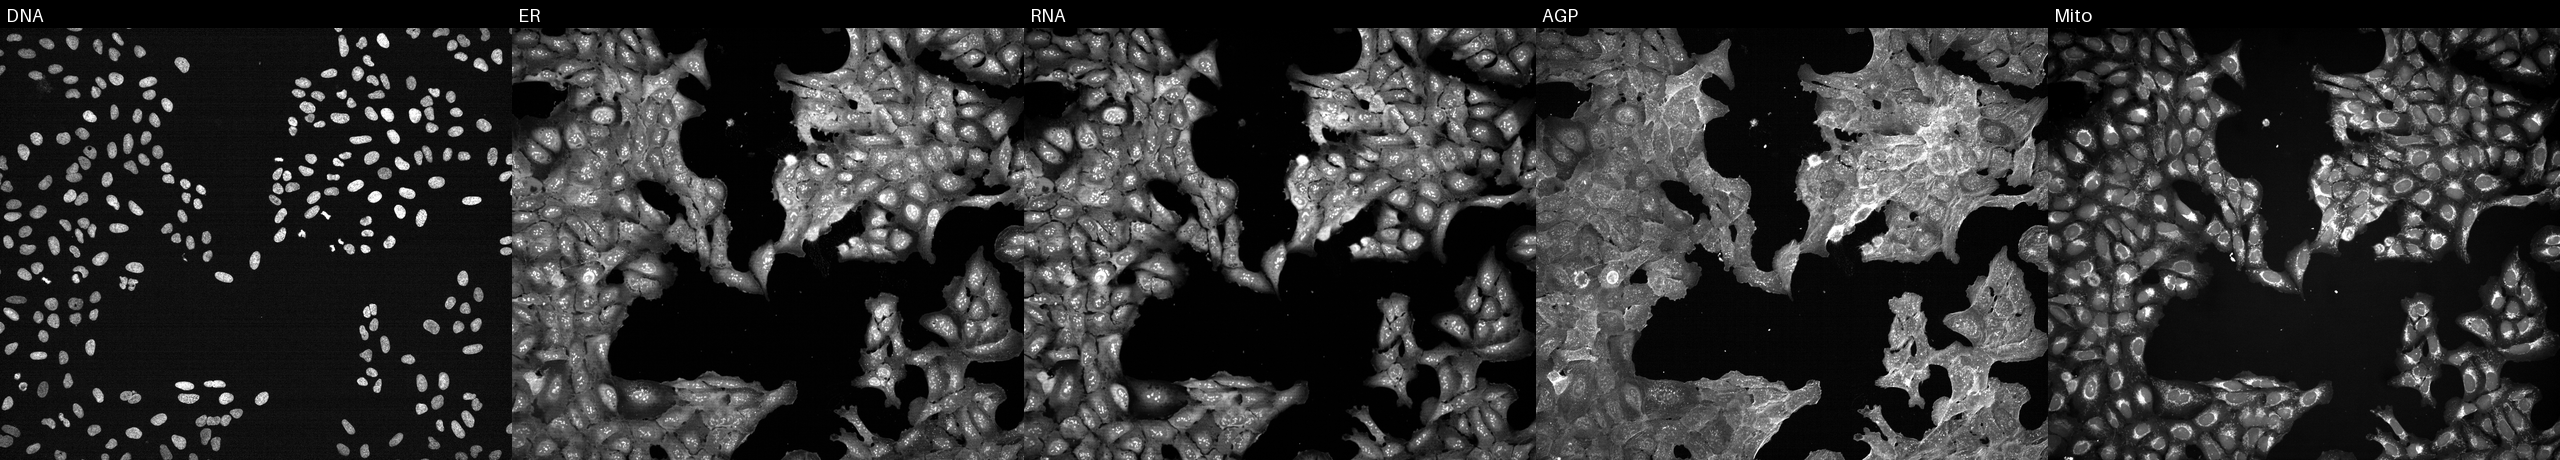
JUMP Cell Painting — TARGET2 plate. U2OS cells perturbed with a small-molecule compound (InChIKey MVCQKIKWYUURMU-UHFFFAOYSA-N). From left to right: DNA, ER, RNA, AGP, and Mito.